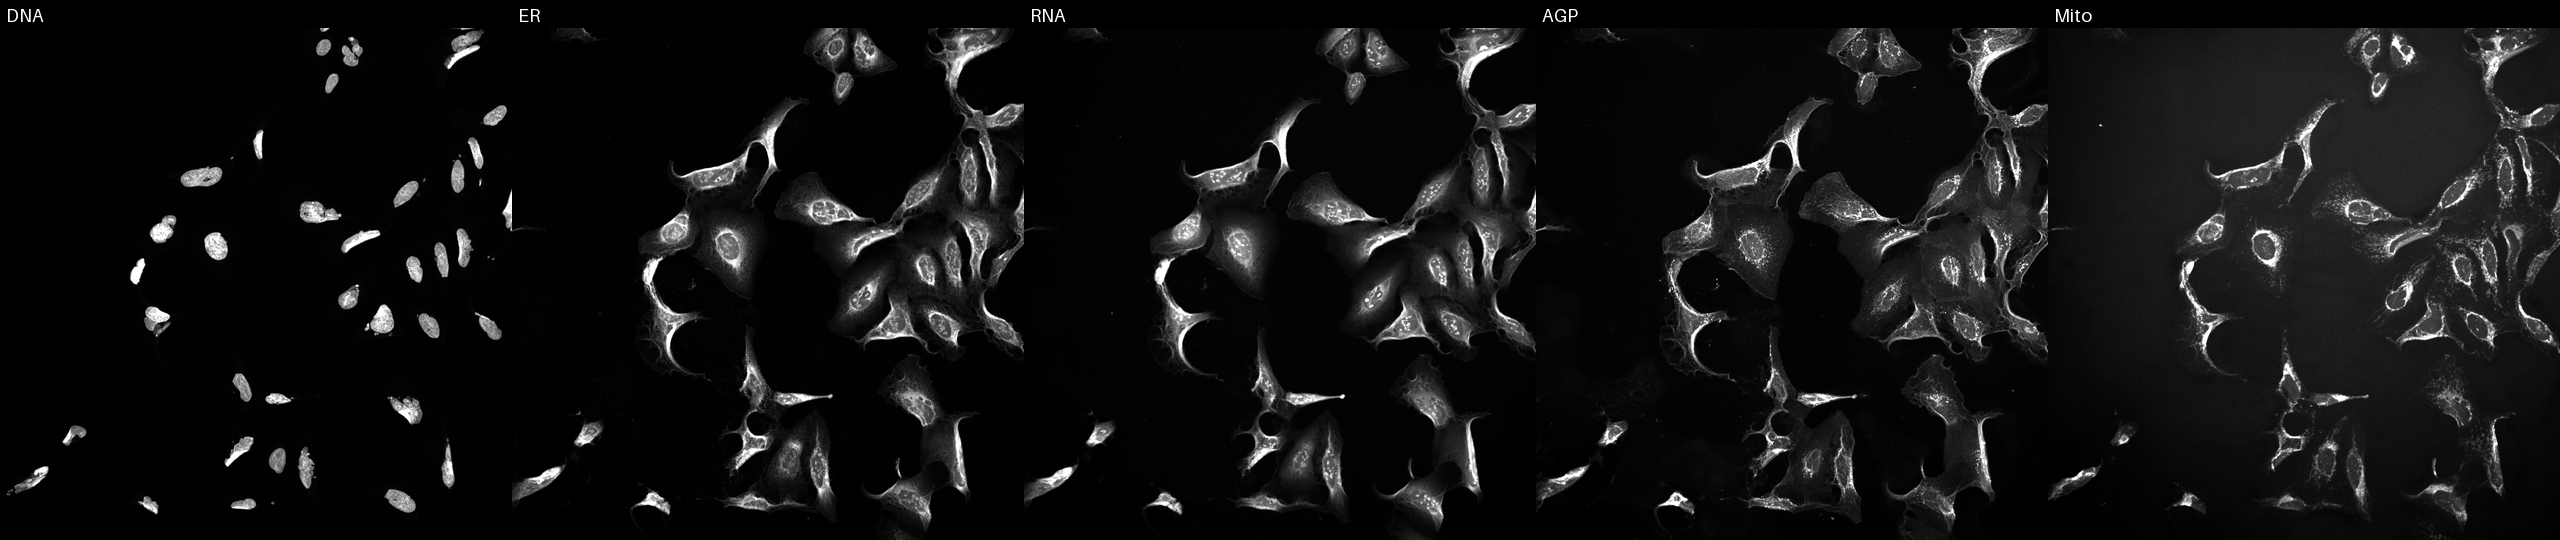
High-content fluorescence microscopy (Cell Painting). Cell line: U2OS. Perturbation: exposed to a small-molecule compound [SMILES: COC(C(=O)n1cc2[nH][nH]c(=NC(O)c3ccc(N4CCN(C)CC4)cc3)c2c1)c1ccccc1] (JUMP id JCP2022_046462). Panels show, left to right, DNA (nuclei); ER (endoplasmic reticulum); RNA (nucleoli and cytoplasmic RNA); AGP (actin cytoskeleton, Golgi, and plasma membrane); Mito (mitochondria). Source 10, plate Dest210803-153958, well J07.